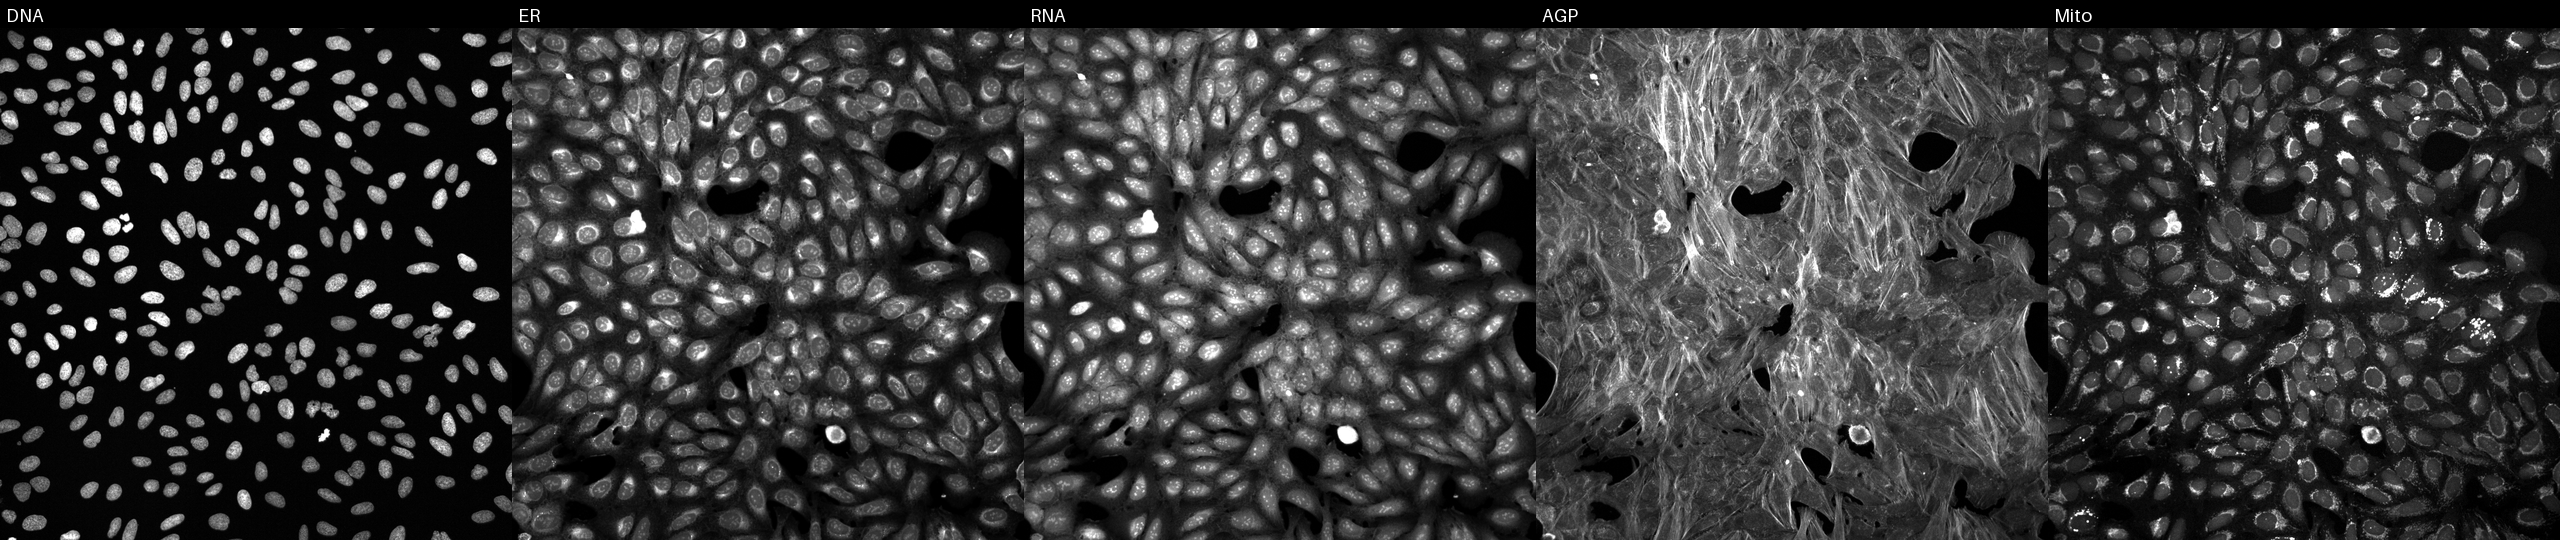
Five-channel Cell Painting image of U2OS cells perturbed with a small-molecule compound. Channels (left→right): DNA (nuclei); ER (endoplasmic reticulum); RNA (nucleoli and cytoplasmic RNA); AGP (actin cytoskeleton, Golgi, and plasma membrane); Mito (mitochondria). Source 6, plate 110000293081, well J22.